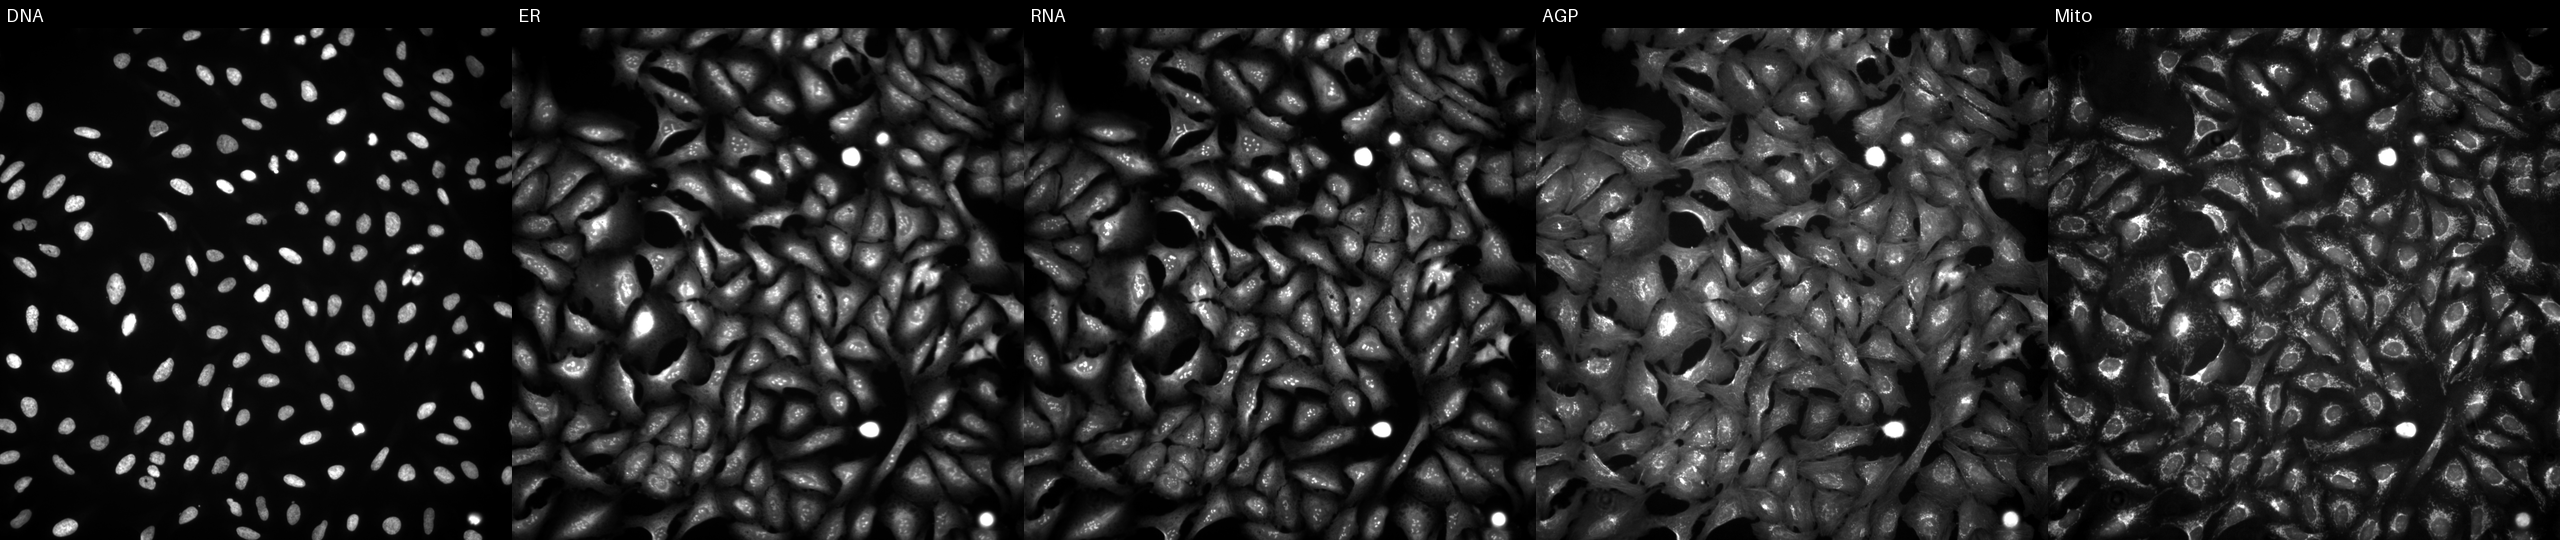
U2OS cells, Cell Painting assay, with SAT1 overexpressed (ORF) (JUMP id JCP2022_901385). Panels show, left to right, DNA (nuclei); ER (endoplasmic reticulum); RNA (nucleoli and cytoplasmic RNA); AGP (actin cytoskeleton, Golgi, and plasma membrane); Mito (mitochondria). Each panel is percentile-stretched 16-bit fluorescence. Source 4, plate BR00124787, well J15.